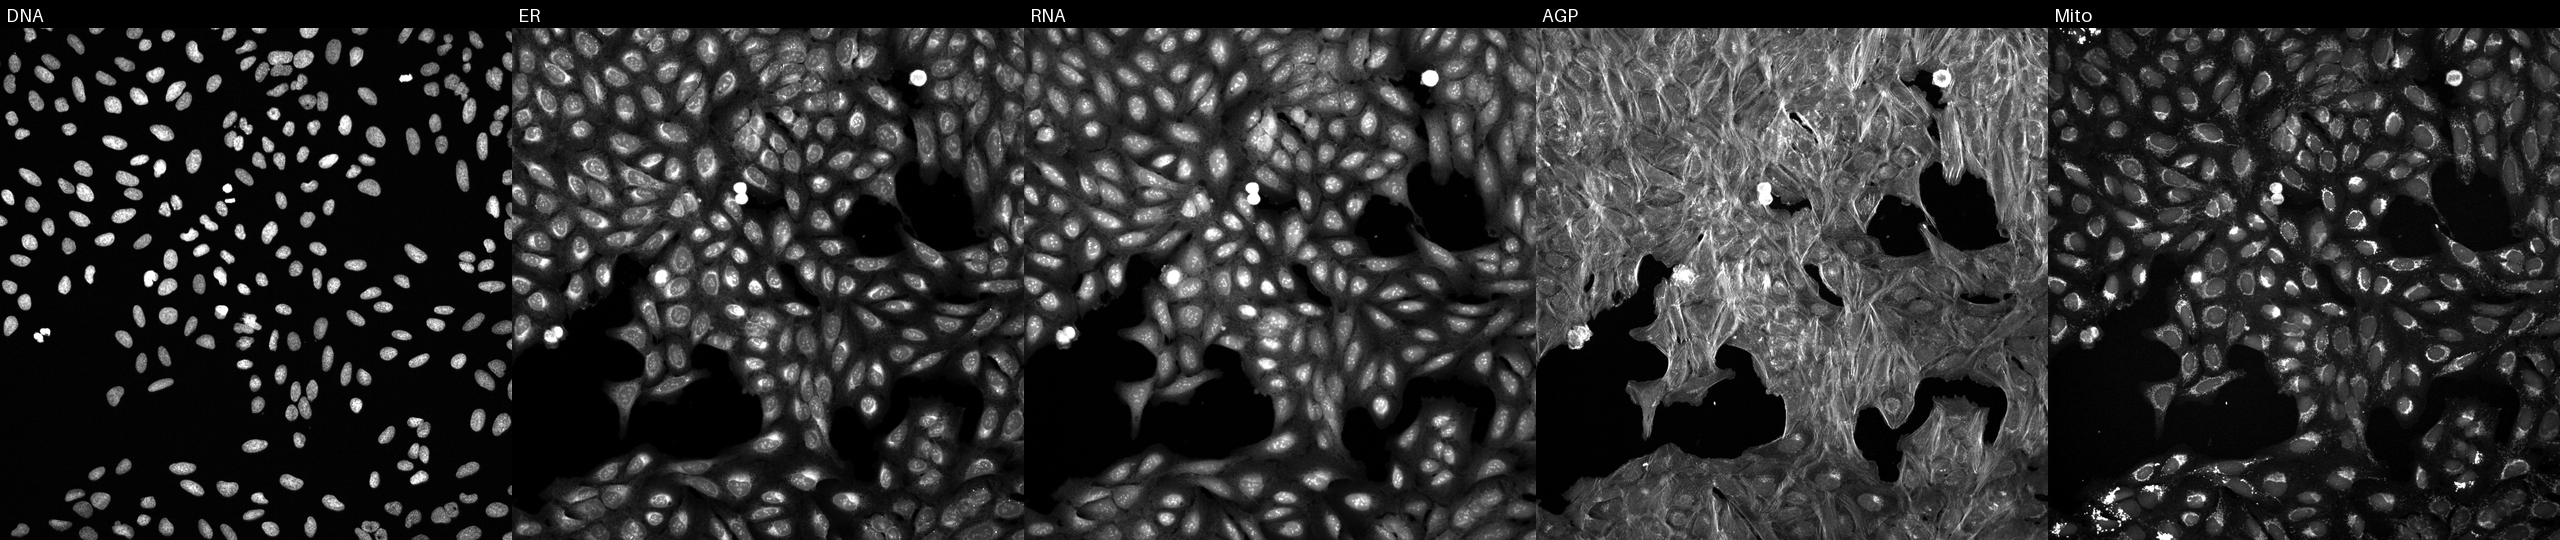
High-content fluorescence microscopy (Cell Painting). Cell line: U2OS. Perturbation: exposed to a small-molecule compound (InChIKey AIZVSLLVMGJHEY-UHFFFAOYSA-N) (JUMP id JCP2022_001710). The five panels, left to right, show DNA, ER, RNA, AGP, and Mito.